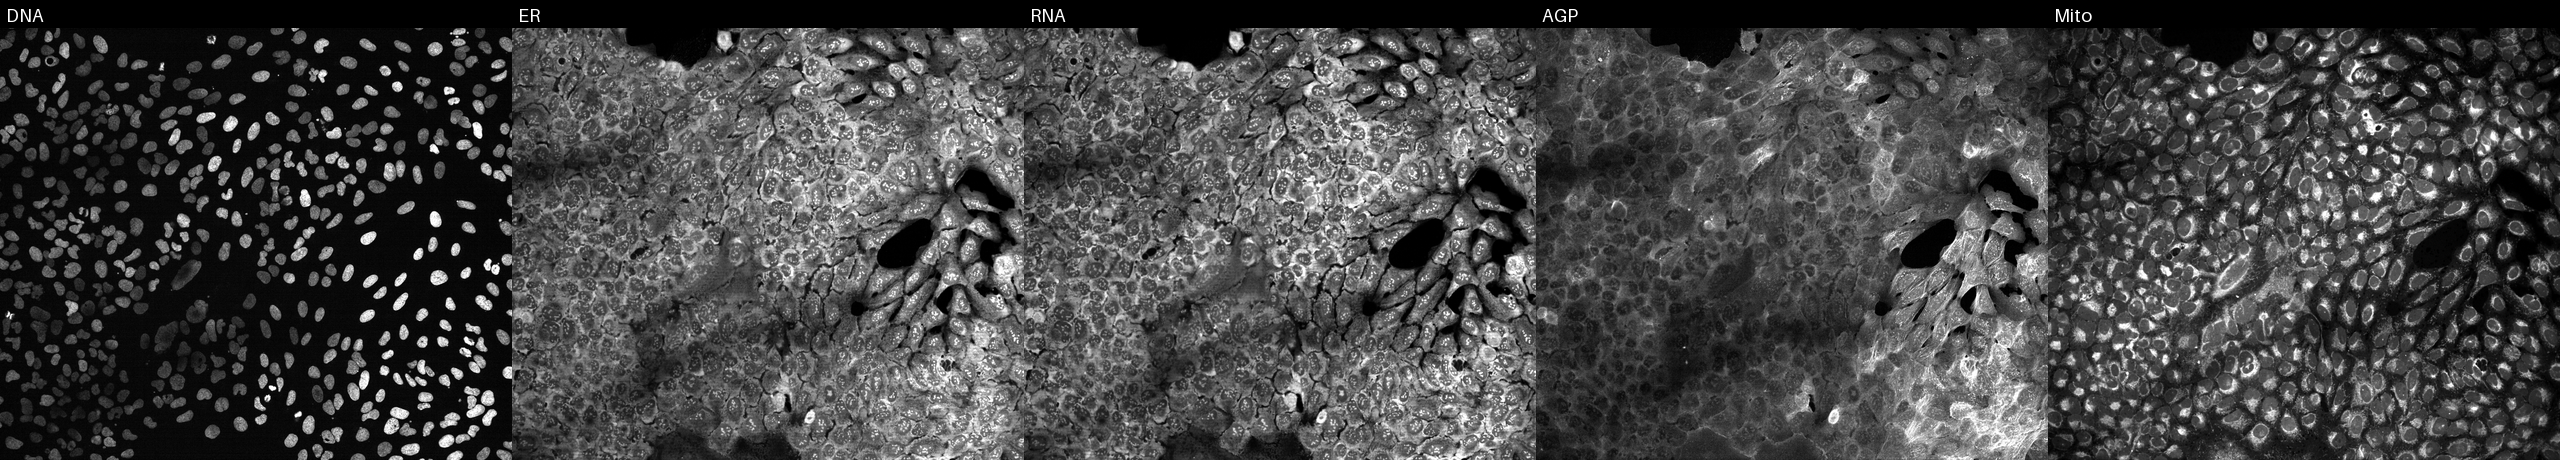
High-content fluorescence microscopy (Cell Painting). Cell line: U2OS. Perturbation: following CRISPR knockout of TNFRSF19. The five panels, left to right, show DNA (nuclei); ER (endoplasmic reticulum); RNA (nucleoli and cytoplasmic RNA); AGP (actin cytoskeleton, Golgi, and plasma membrane); Mito (mitochondria). Source 13, plate CP-CC9-R2-01, well F05.